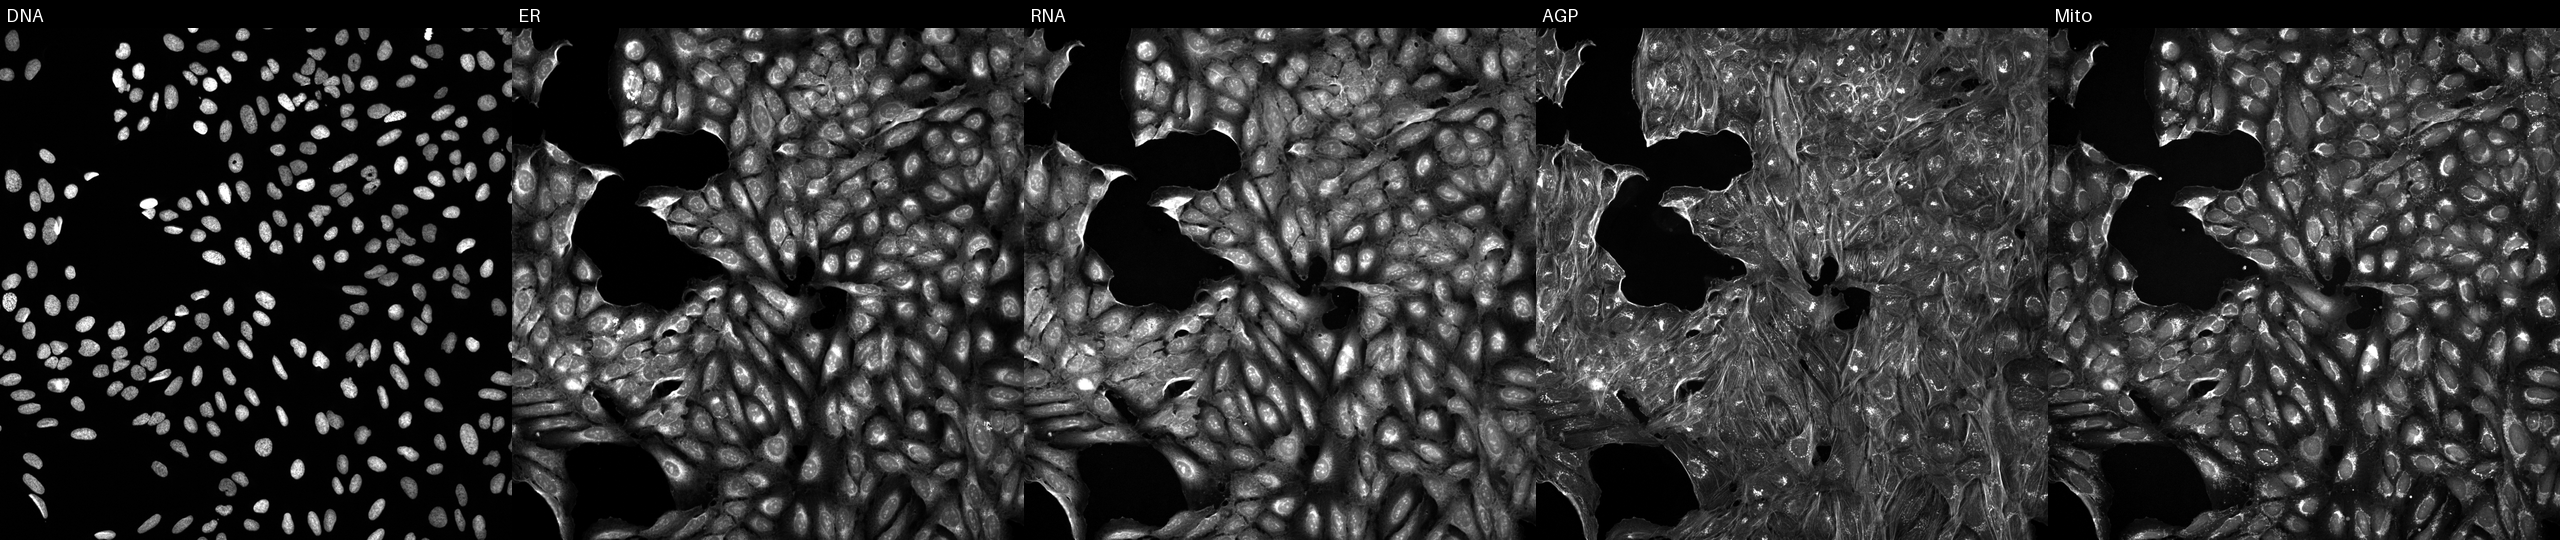
High-content fluorescence microscopy (Cell Painting). Cell line: U2OS. Perturbation: exposed to a small-molecule compound (InChIKey MJVAVZPDRWSRRC-UHFFFAOYSA-N) (JUMP id JCP2022_054618). Panels show, left to right, DNA, ER, RNA, AGP, and Mito.